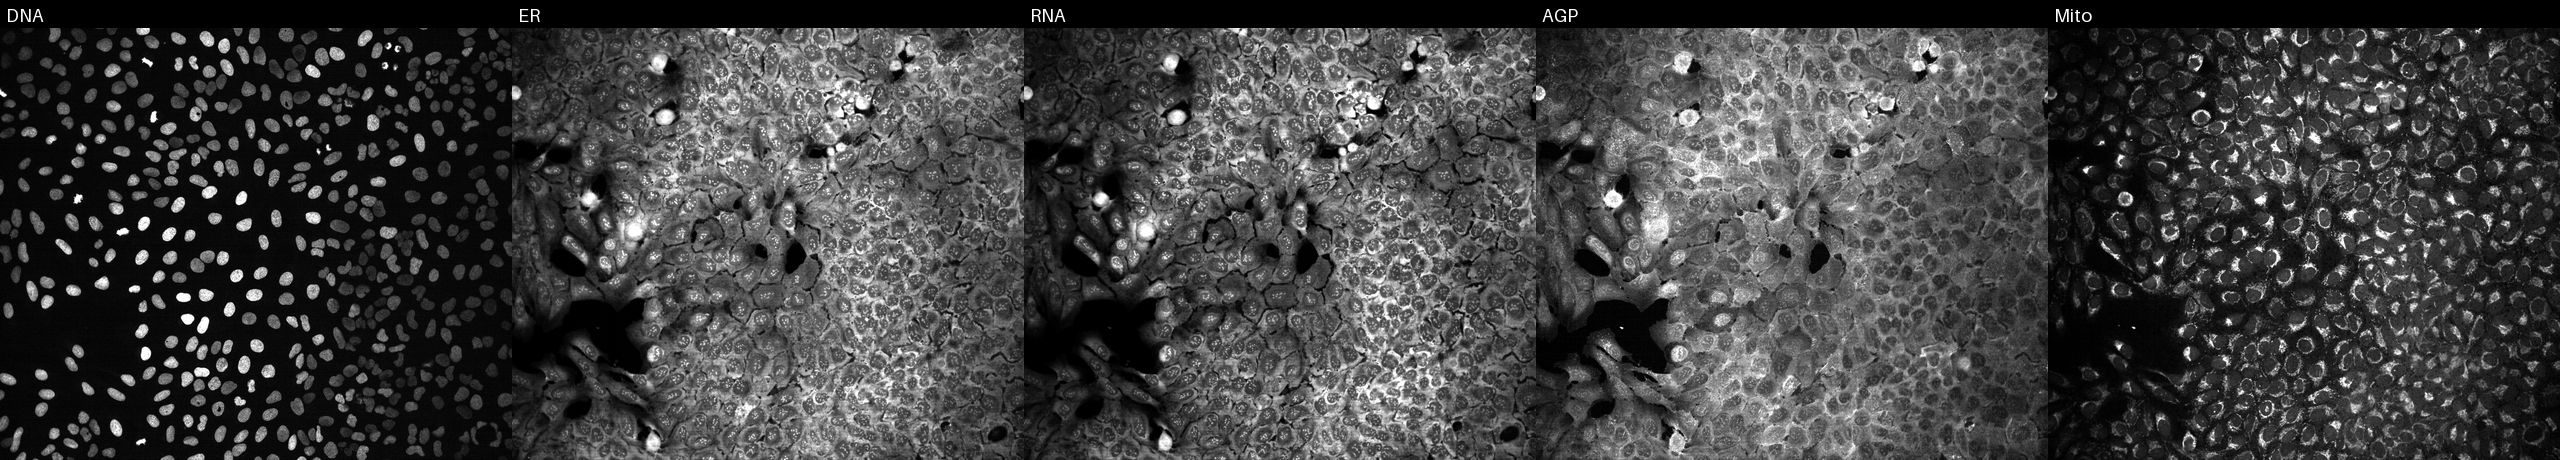
JUMP Cell Painting — CRISPR plate. U2OS cells exposed to DMSO alone as a negative control (JUMP id JCP2022_033924). Channels (left→right): DNA, ER, RNA, AGP, and Mito. Source 13, plate CP-CC9-R3-01, well E23.